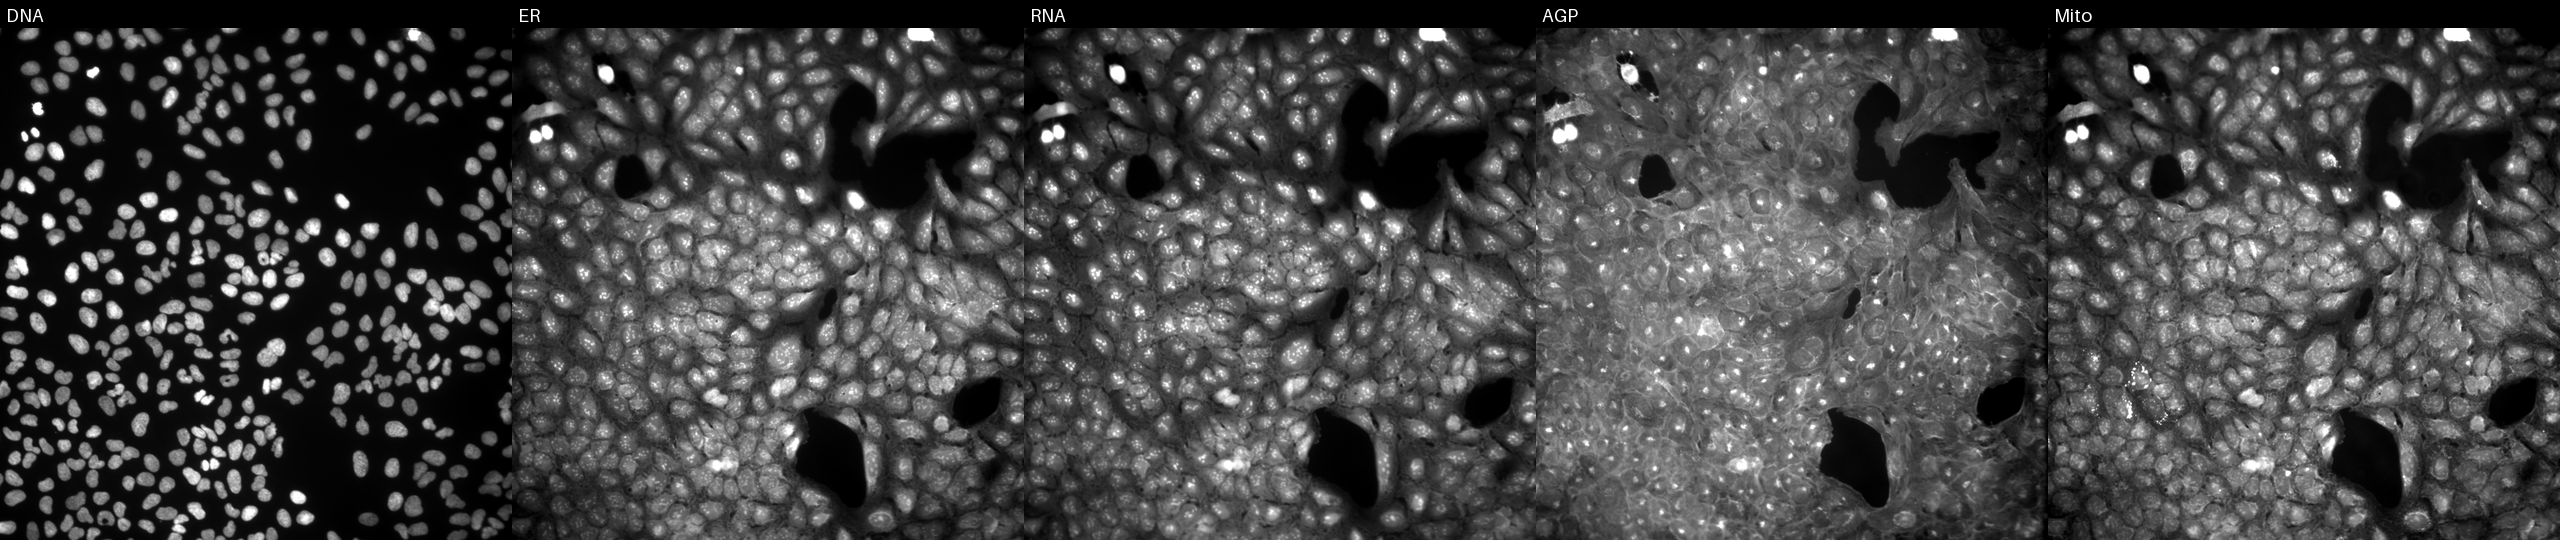
This image strip shows the five Cell Painting channels for a single field of U2OS cells treated with quinidine (positive-control compound). The five panels, left to right, show DNA (nuclei); ER (endoplasmic reticulum); RNA (nucleoli and cytoplasmic RNA); AGP (actin cytoskeleton, Golgi, and plasma membrane); Mito (mitochondria).